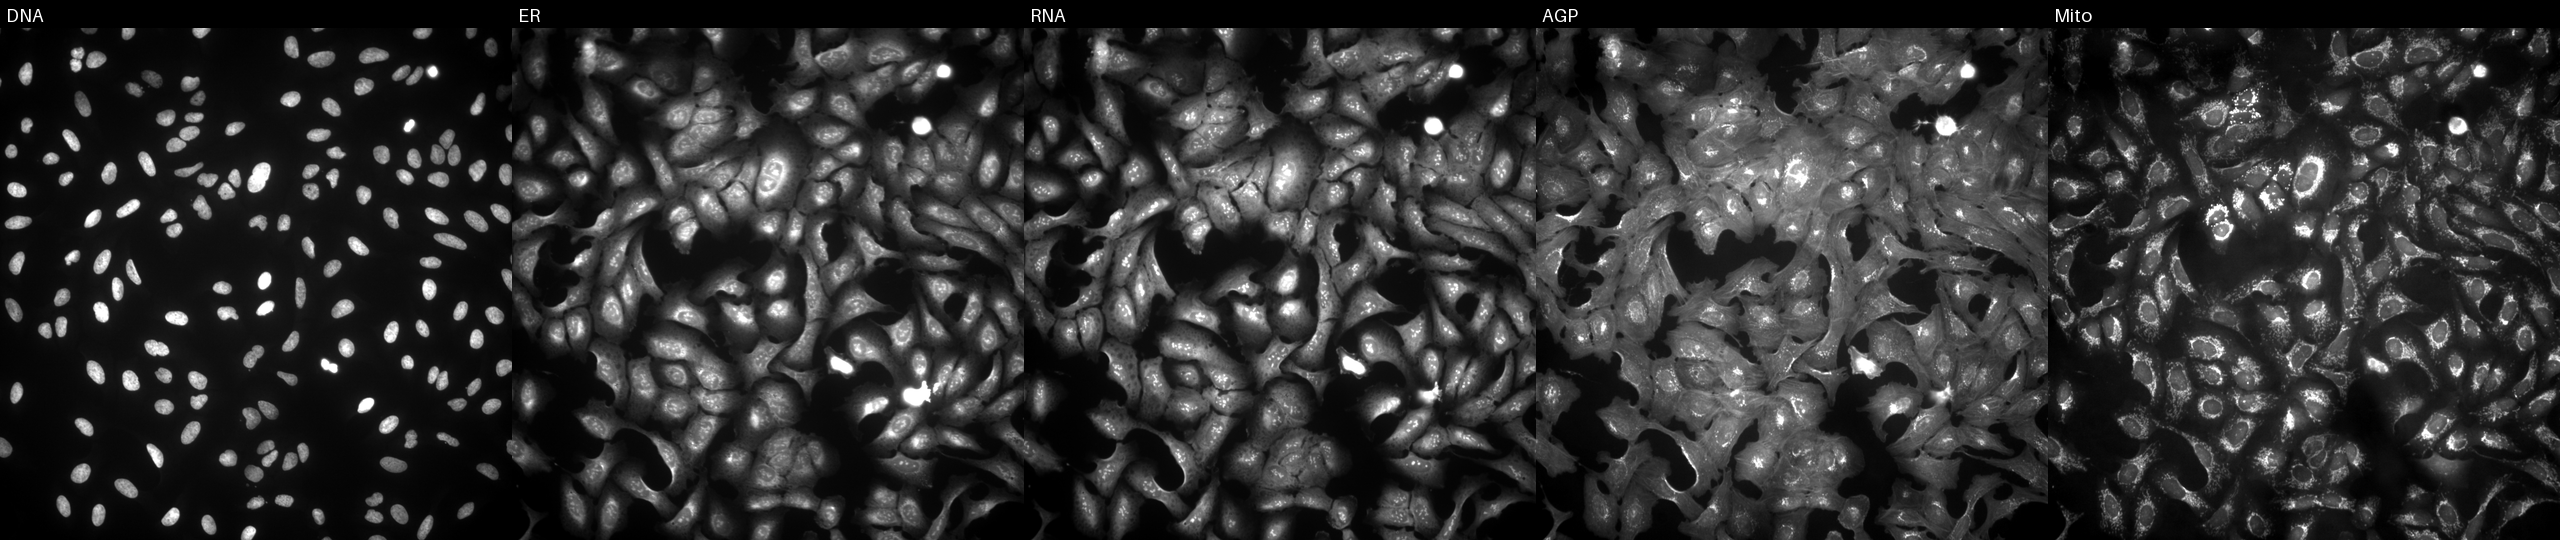
This image strip shows the five Cell Painting channels for a single field of U2OS cells in an empty control well (no perturbation) (JUMP id JCP2022_999999). The five panels, left to right, show Hoechst 33342, concanavalin A, SYTO 14, phalloidin and WGA, MitoTracker. Source 4, plate BR00123506, well B04.